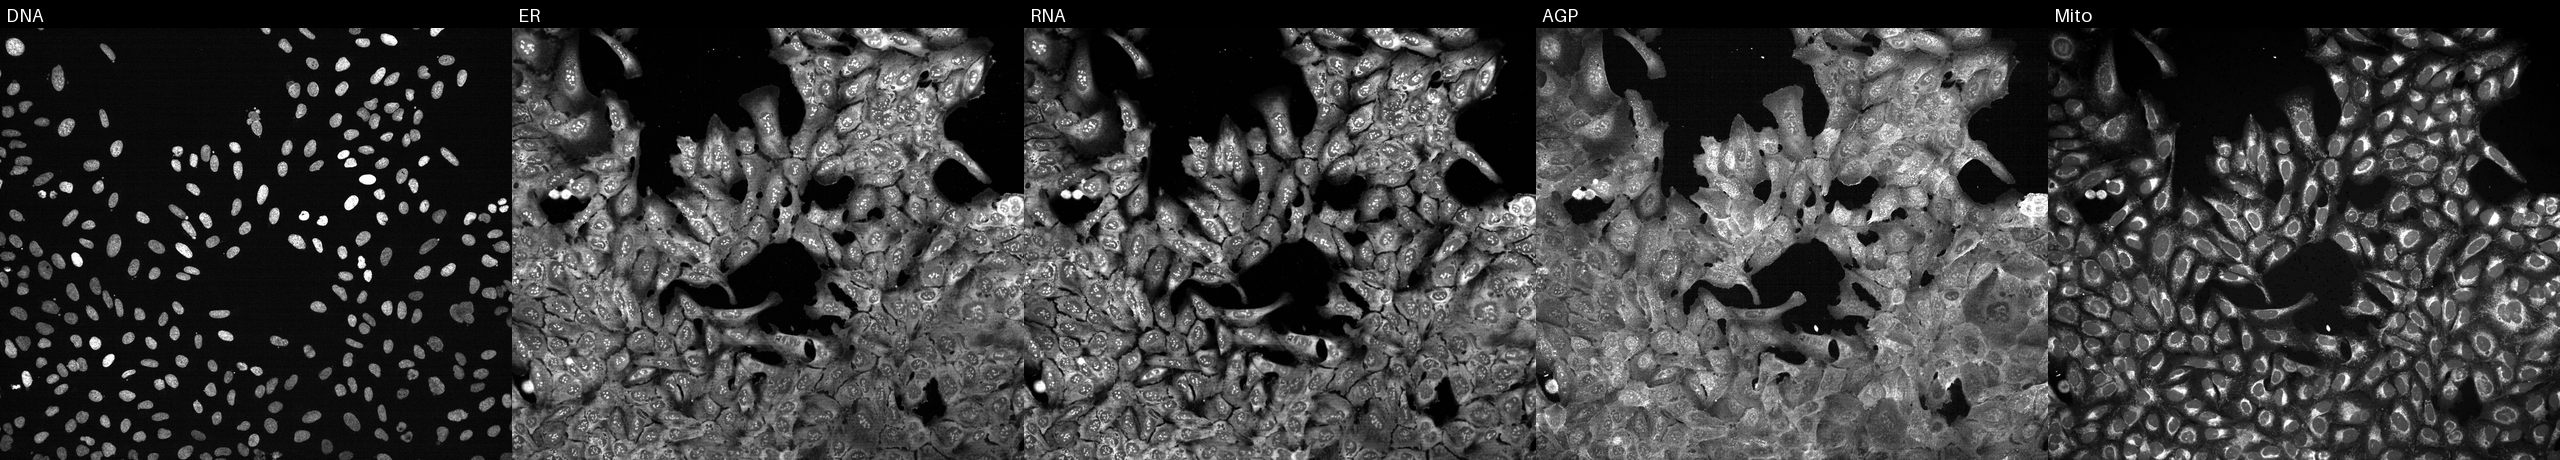
High-content fluorescence microscopy (Cell Painting). Cell line: U2OS. Perturbation: CRISPR-edited to disrupt AQP3 (JUMP id JCP2022_800541). From left to right: DNA, ER, RNA, AGP, and Mito.